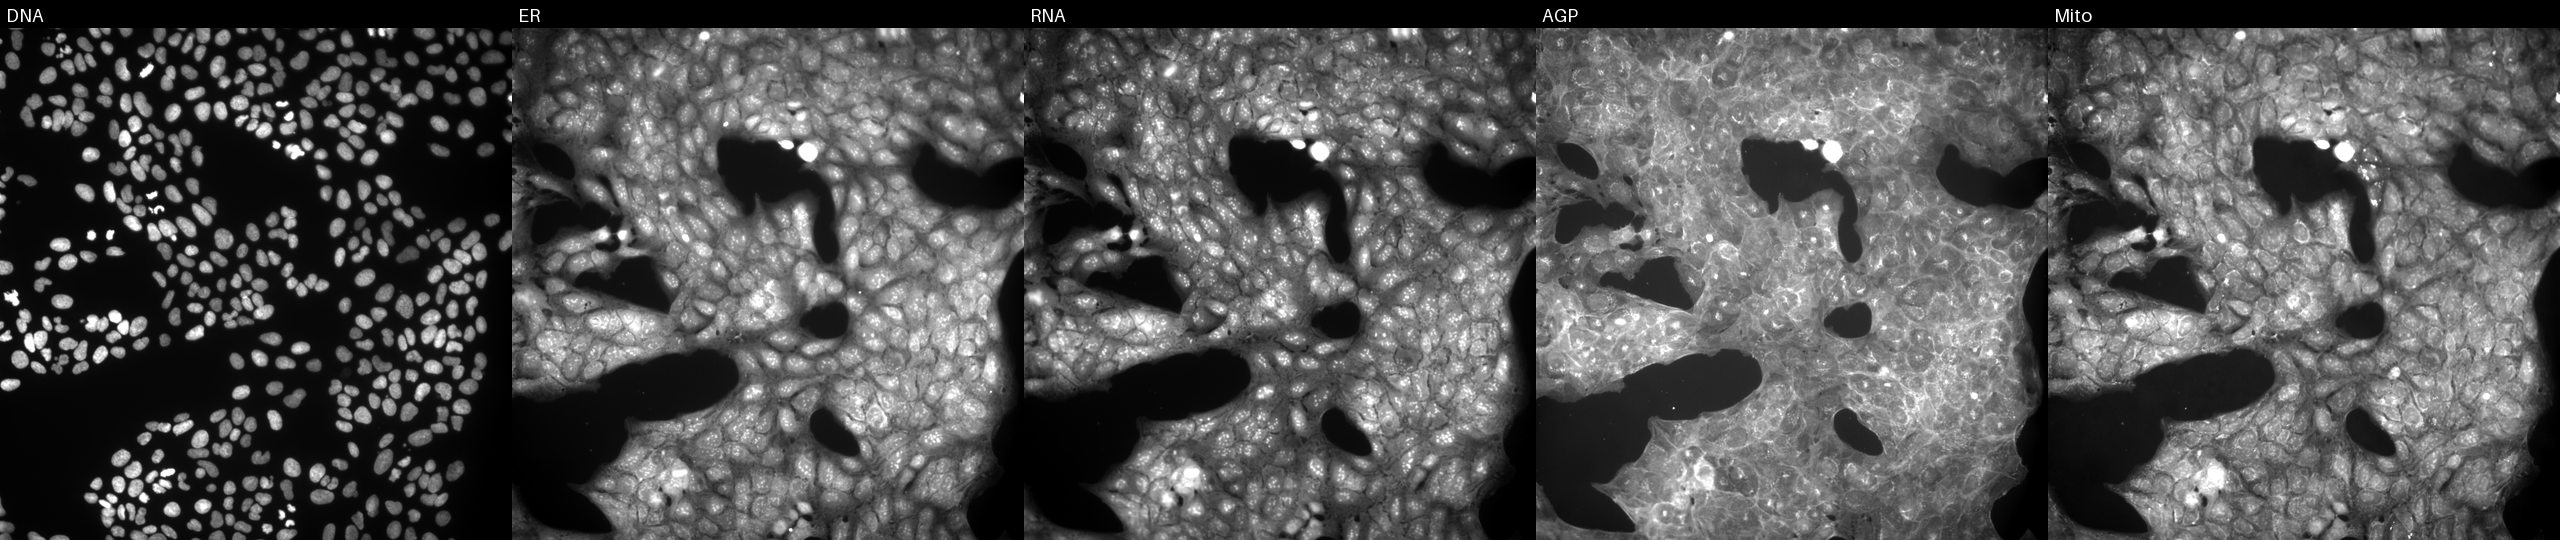
High-content fluorescence microscopy (Cell Painting). Cell line: U2OS. Perturbation: treated with a small-molecule compound (InChIKey IBCXZJCWDGCXQT-UHFFFAOYSA-N) [SMILES: c1ccc(-c2[nH]ncc2-c2ccnc3ccccc23)nc1] (JUMP id JCP2022_033954). Panels show, left to right, Hoechst 33342, concanavalin A, SYTO 14, phalloidin and WGA, MitoTracker.